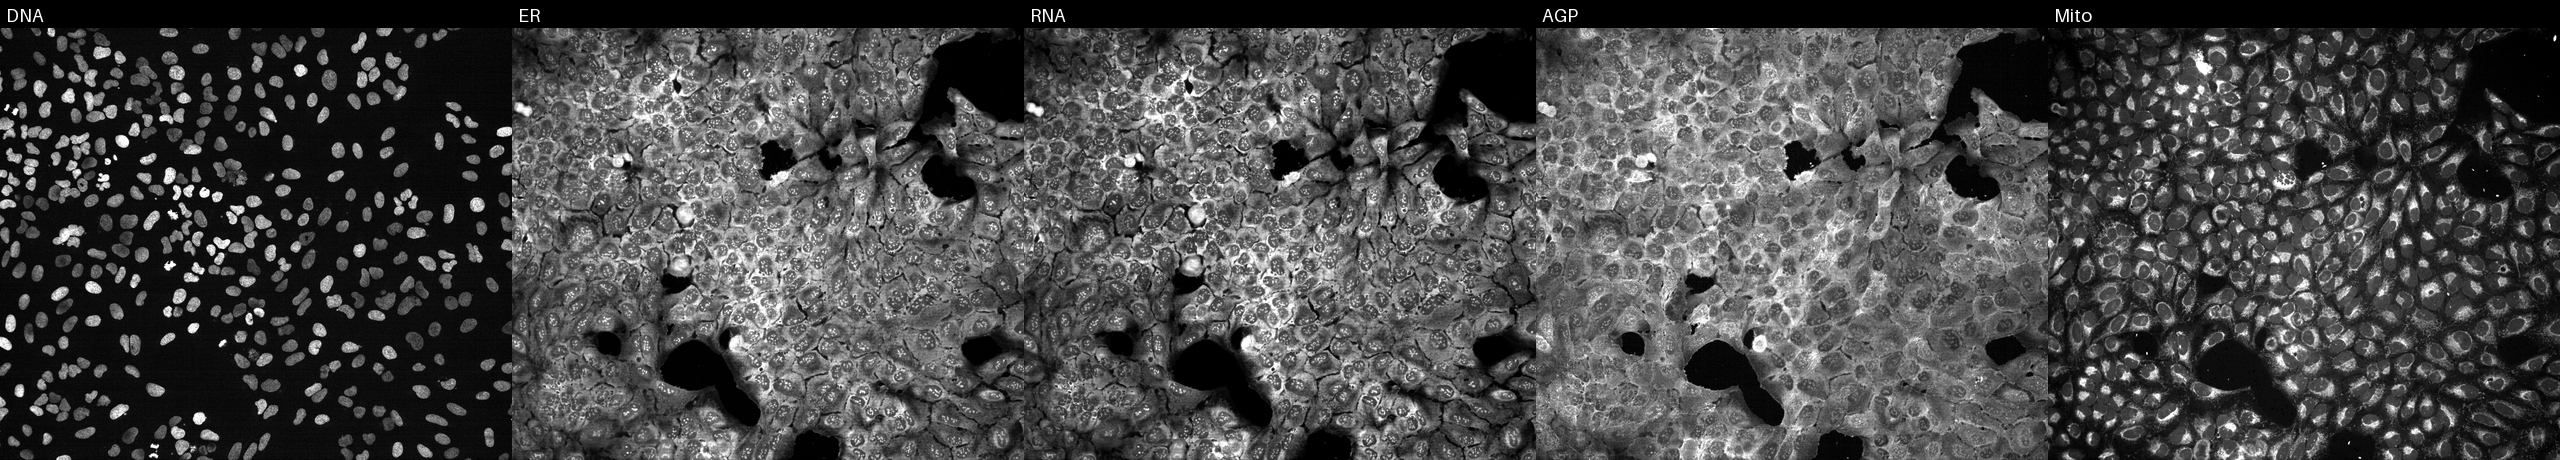
U2OS cells, Cell Painting assay, following CRISPR knockout of PTGES. From left to right: DNA (nuclei); ER (endoplasmic reticulum); RNA (nucleoli and cytoplasmic RNA); AGP (actin cytoskeleton, Golgi, and plasma membrane); Mito (mitochondria). Each panel is percentile-stretched 16-bit fluorescence. Source 13, plate CP-CC9-R3-01, well E15.